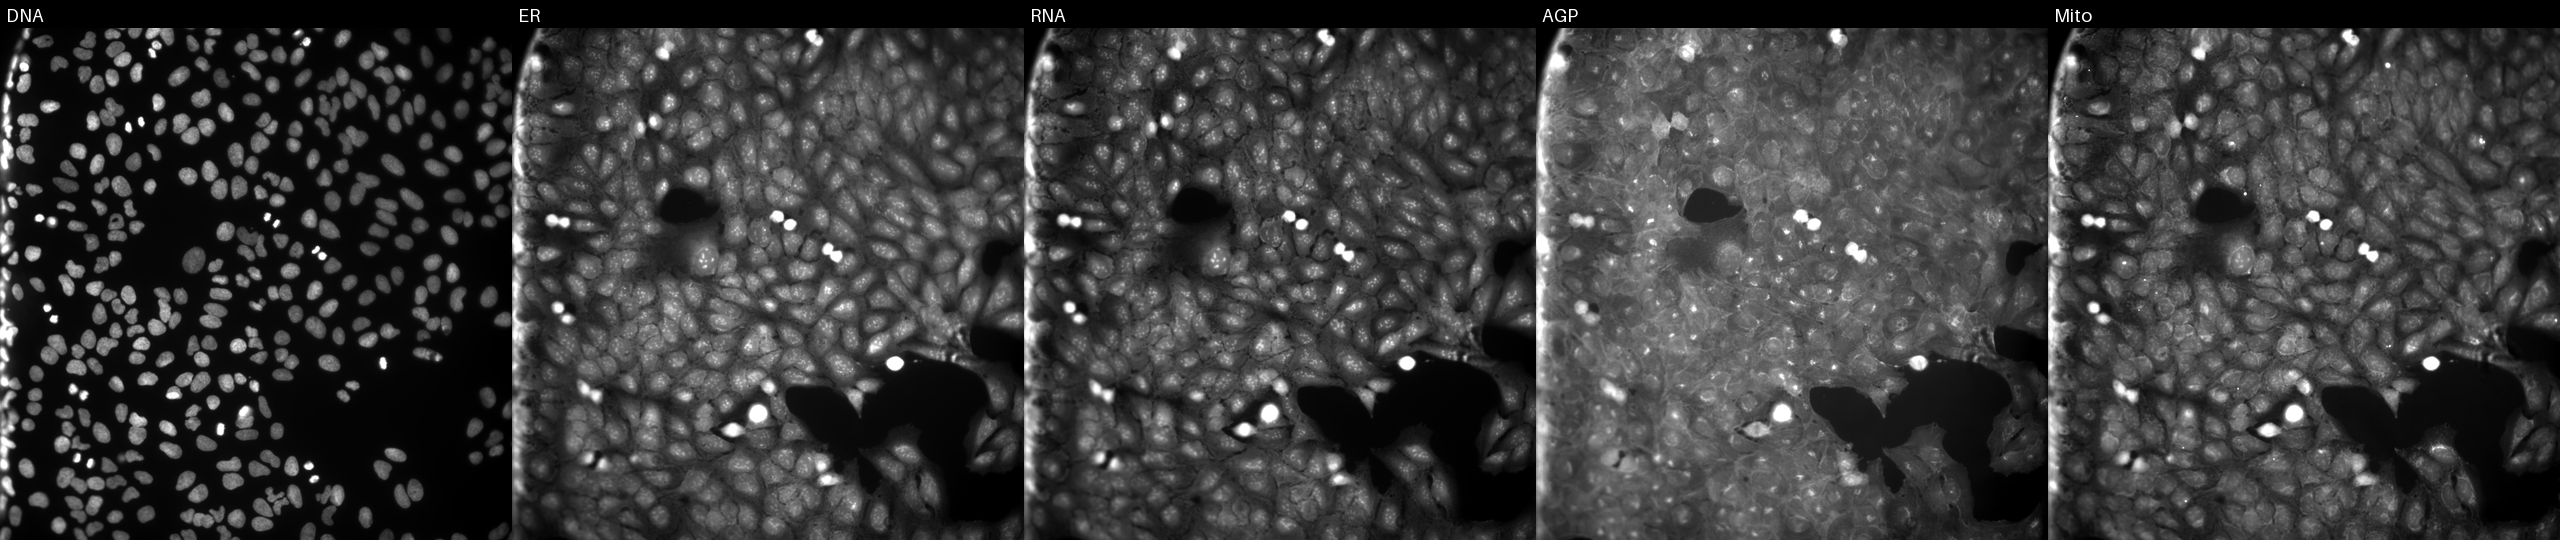
JUMP Cell Painting — COMPOUND plate. U2OS cells perturbed with a small-molecule compound (InChIKey MMBOGZMKKJDFKV-UHFFFAOYSA-N) (JUMP id JCP2022_055018). Channels (left→right): DNA, ER, RNA, AGP, and Mito.